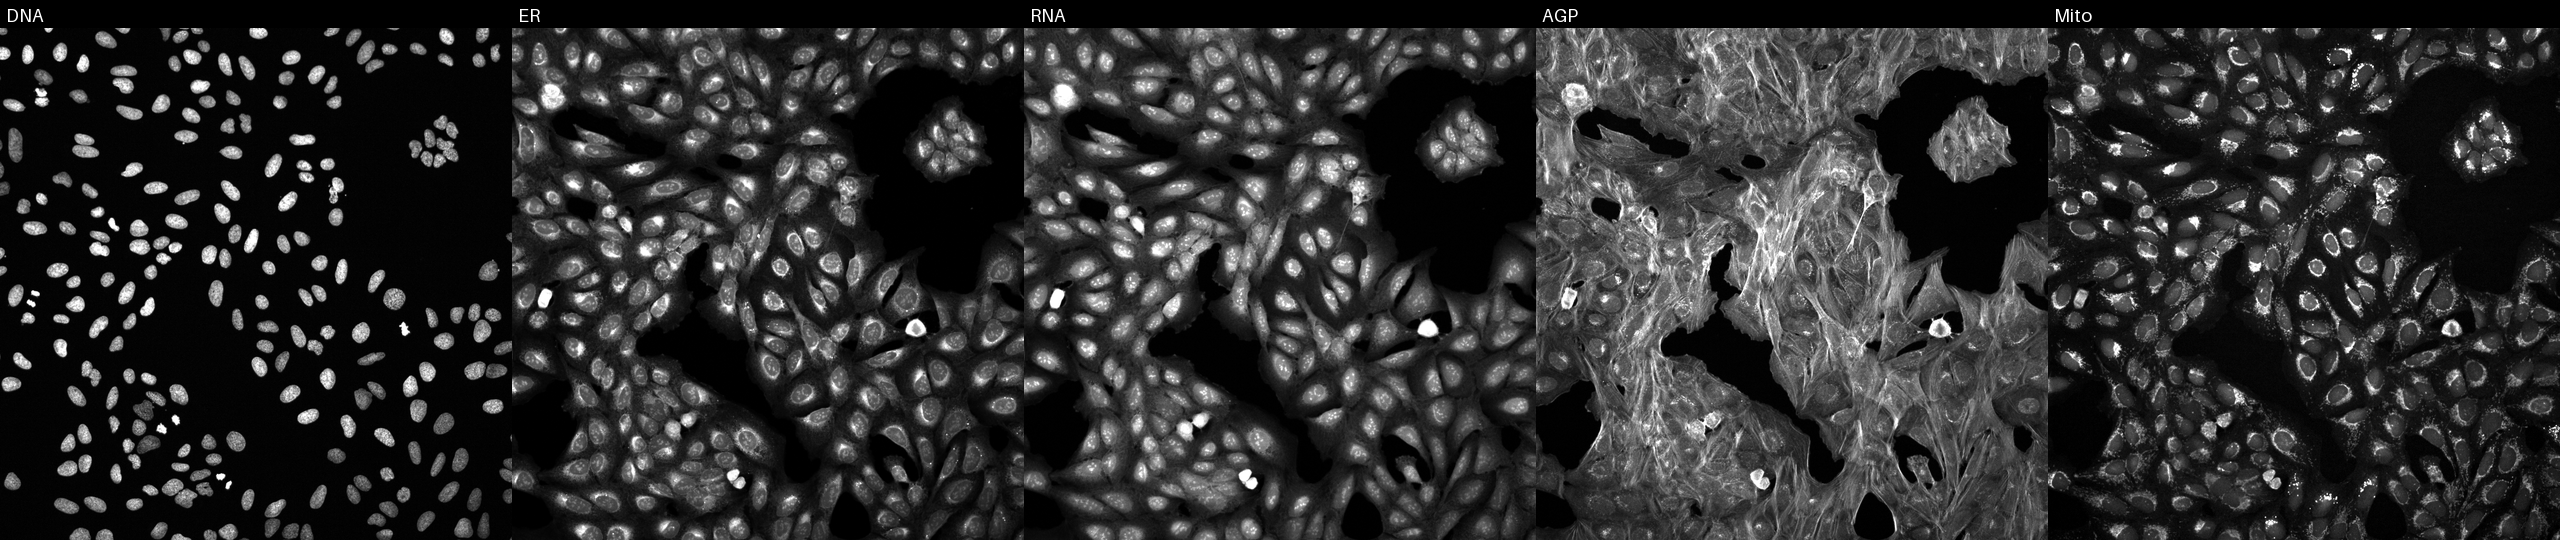
U2OS cells, Cell Painting assay, perturbed with a small-molecule compound. Panels show, left to right, Hoechst 33342, concanavalin A, SYTO 14, phalloidin and WGA, MitoTracker. Each panel is percentile-stretched 16-bit fluorescence.